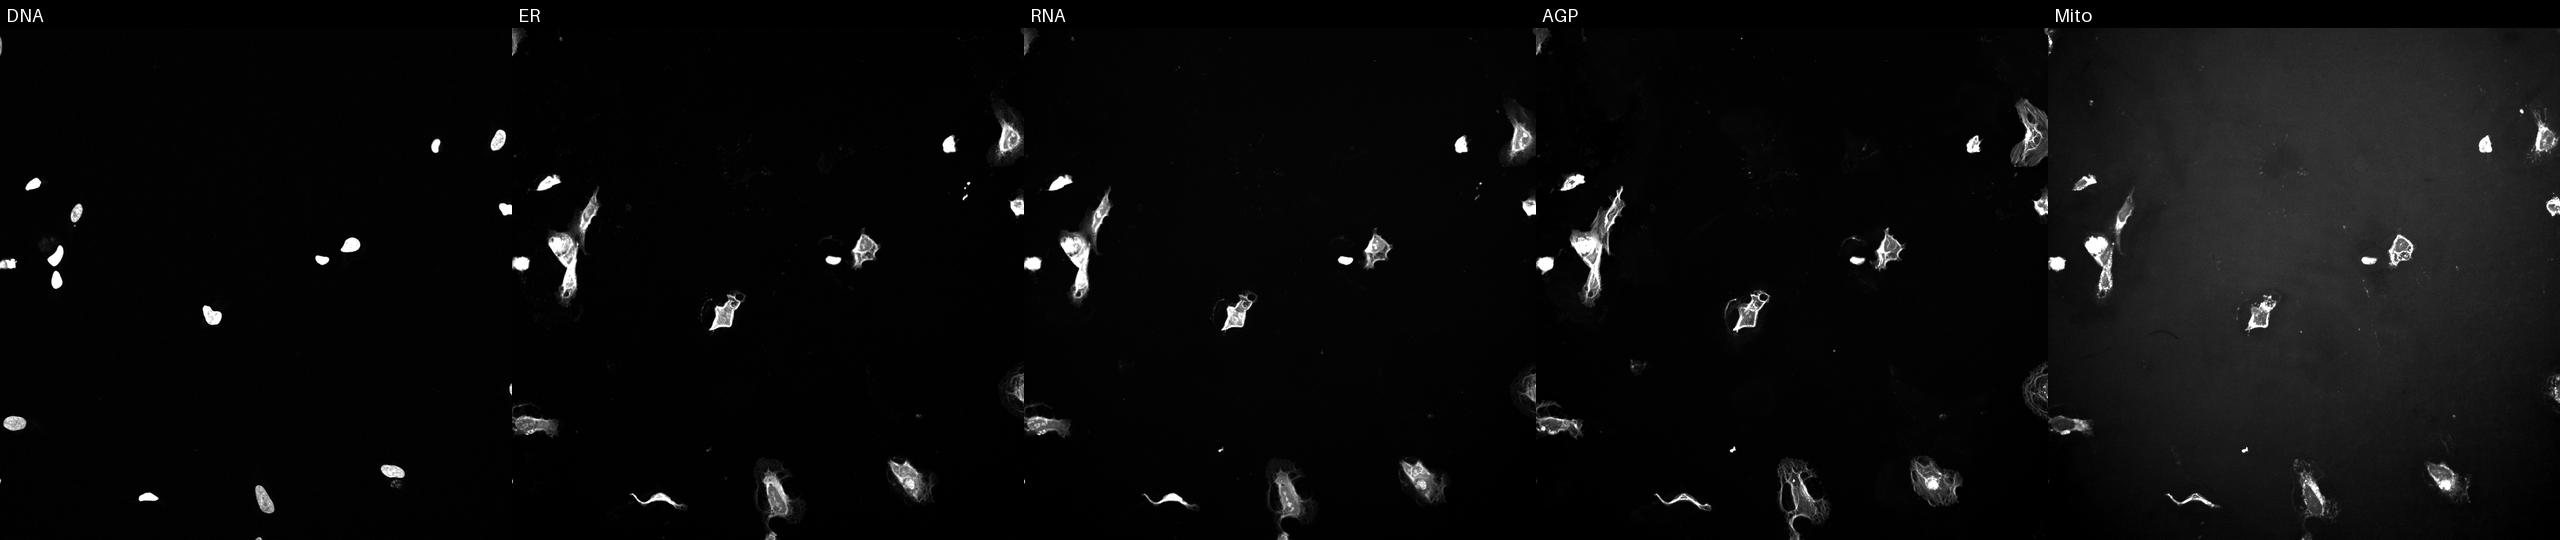
The five panels, left to right, show Hoechst 33342, concanavalin A, SYTO 14, phalloidin and WGA, MitoTracker. U2OS osteosarcoma cells perturbed with a small-molecule compound (InChIKey HUXYBQXJVXOMKX-UHFFFAOYSA-N) (JUMP id JCP2022_032771). Cell Painting assay, JUMP-CP dataset. Source 10, plate Dest210727-153003, well D05.